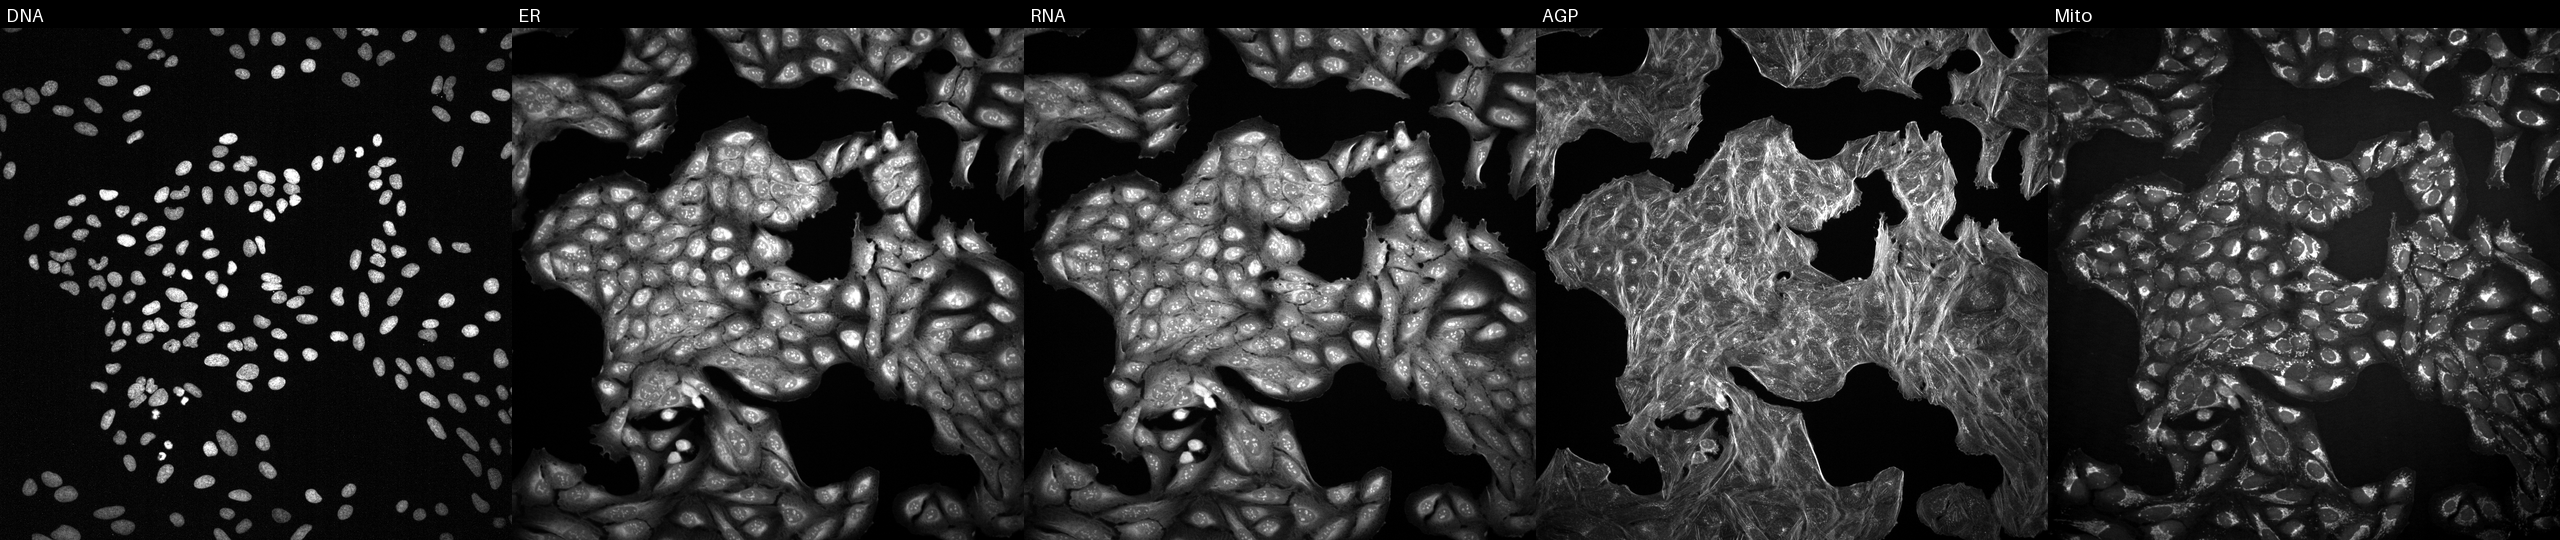
U2OS cells, Cell Painting assay, exposed to a small-molecule compound (InChIKey WDENQIQQYWYTPO-UHFFFAOYSA-N) (JUMP id JCP2022_097998). Panels show, left to right, DNA (nuclei); ER (endoplasmic reticulum); RNA (nucleoli and cytoplasmic RNA); AGP (actin cytoskeleton, Golgi, and plasma membrane); Mito (mitochondria). Each panel is percentile-stretched 16-bit fluorescence. Source 2, plate 1053600674, well P07.